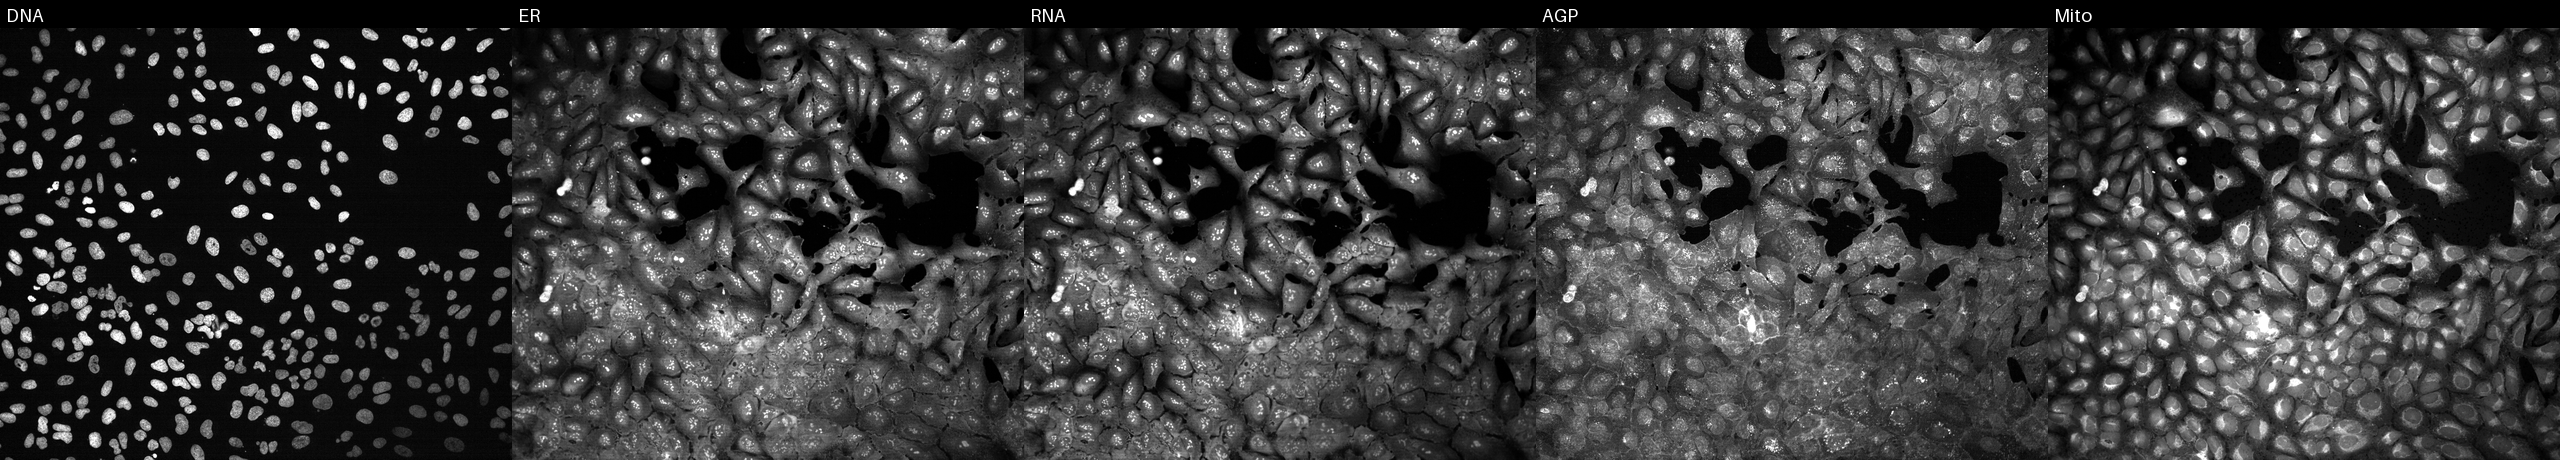
High-content fluorescence microscopy (Cell Painting). Cell line: U2OS. Perturbation: following CRISPR knockout of LGALS12 (JUMP id JCP2022_803810). The five panels, left to right, show DNA, ER, RNA, AGP, and Mito. Source 13, plate CP-CC9-R1-02, well L18.